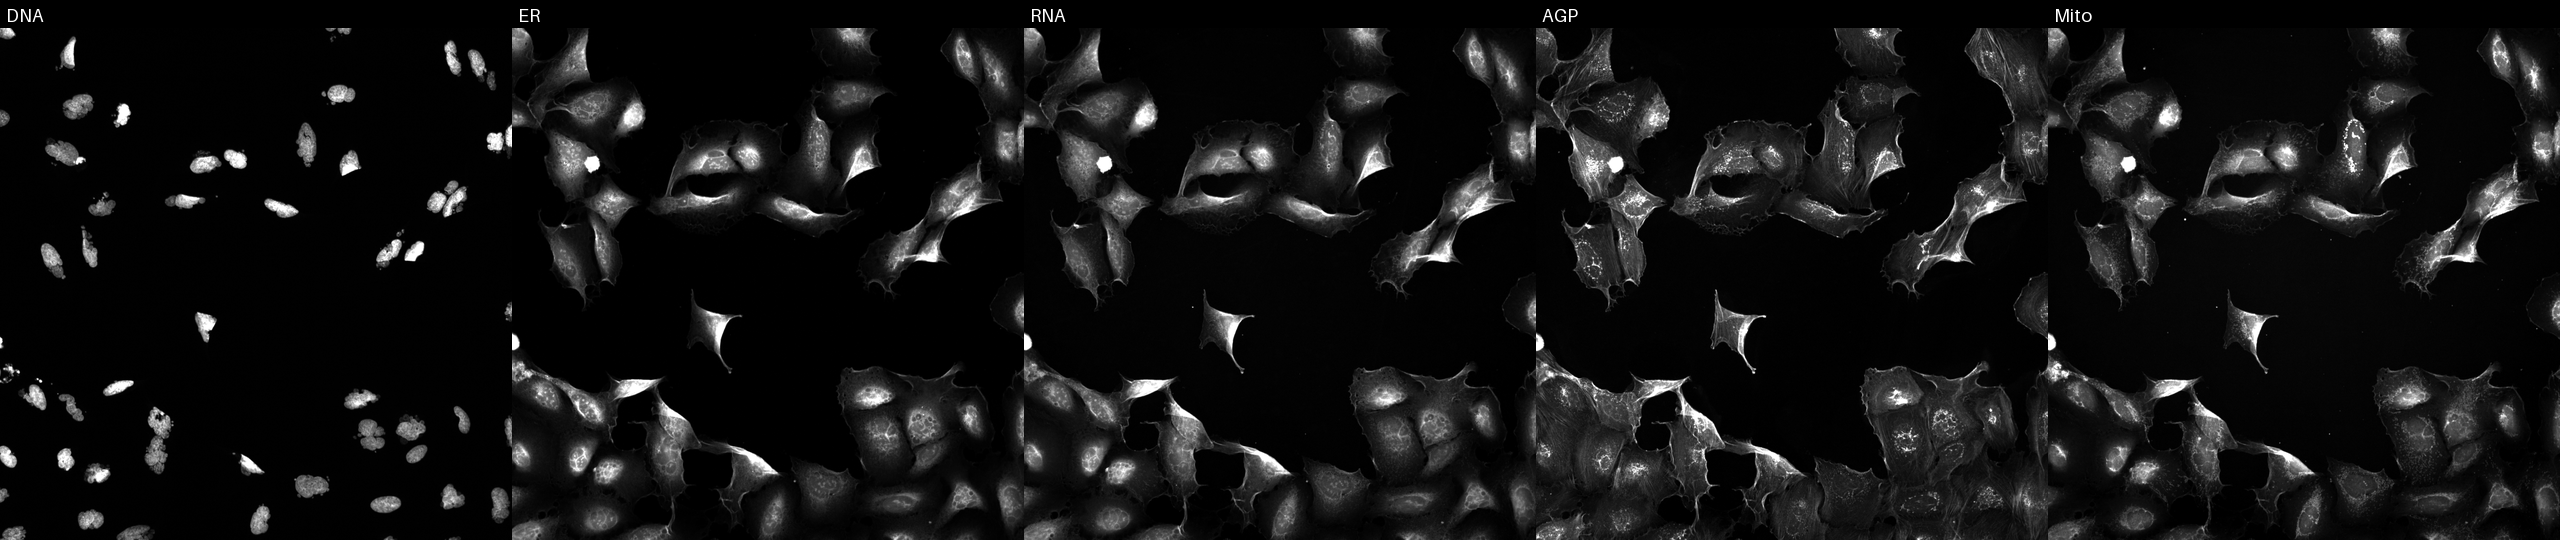
U2OS cells, Cell Painting assay, exposed to the positive-control compound AMG900 (JUMP id JCP2022_037716). Channels (left→right): Hoechst 33342, concanavalin A, SYTO 14, phalloidin and WGA, MitoTracker. Each panel is percentile-stretched 16-bit fluorescence. Source 5, plate APTJUM105, well B01.